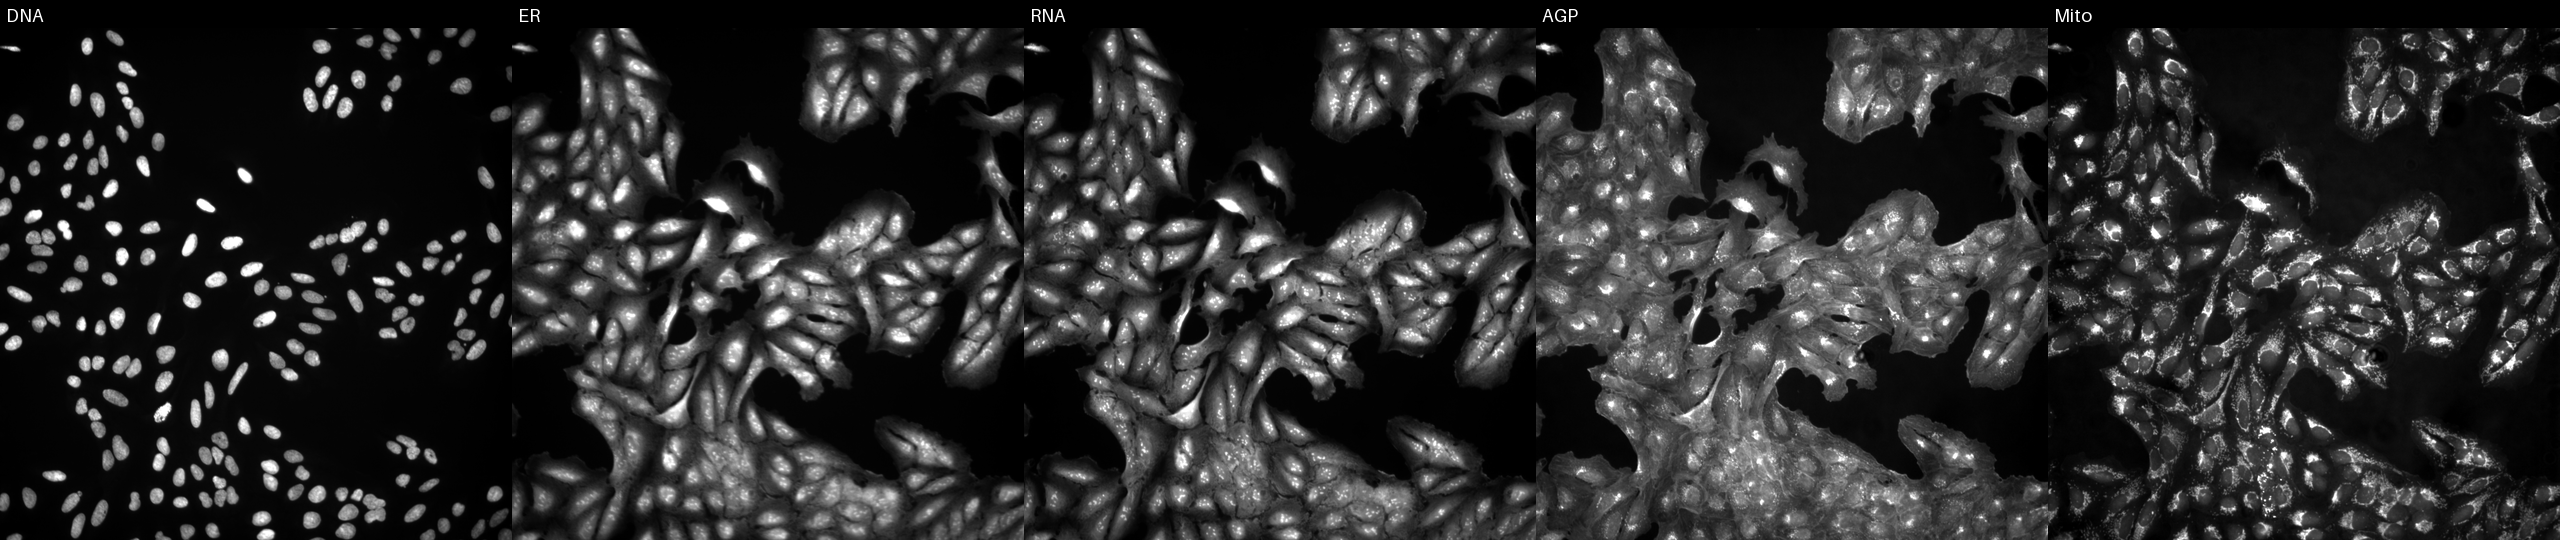
U2OS cells, Cell Painting assay, in an empty control well (no perturbation). Channels (left→right): DNA (nuclei); ER (endoplasmic reticulum); RNA (nucleoli and cytoplasmic RNA); AGP (actin cytoskeleton, Golgi, and plasma membrane); Mito (mitochondria). Each panel is percentile-stretched 16-bit fluorescence.